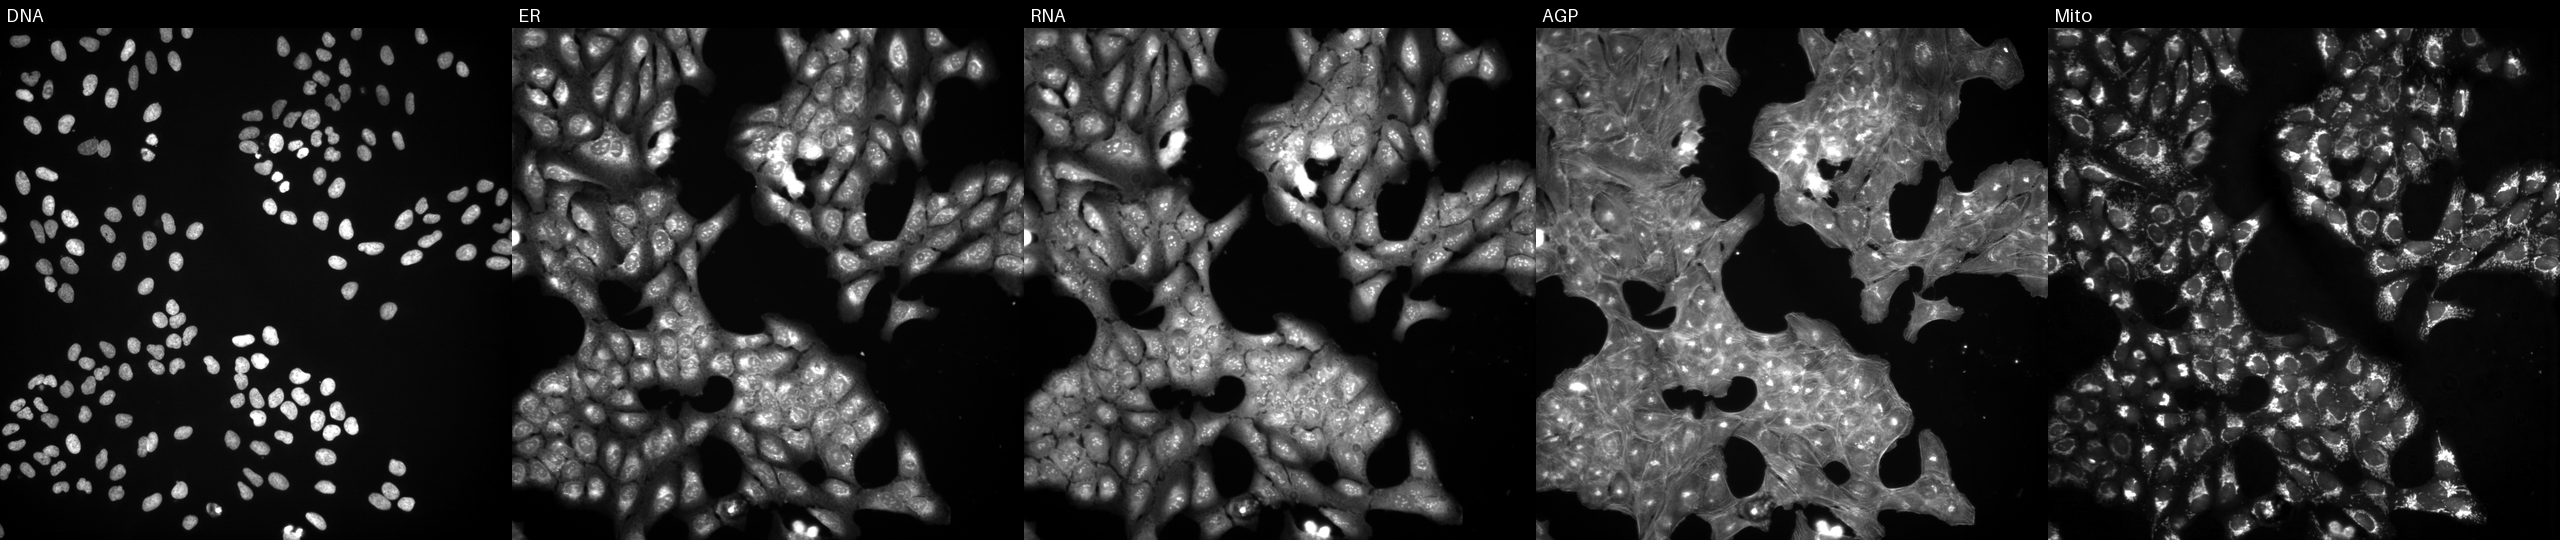
This image strip shows the five Cell Painting channels for a single field of U2OS cells exposed to DMSO alone as a negative control (JUMP id JCP2022_033924). The five panels, left to right, show Hoechst 33342, concanavalin A, SYTO 14, phalloidin and WGA, MitoTracker.